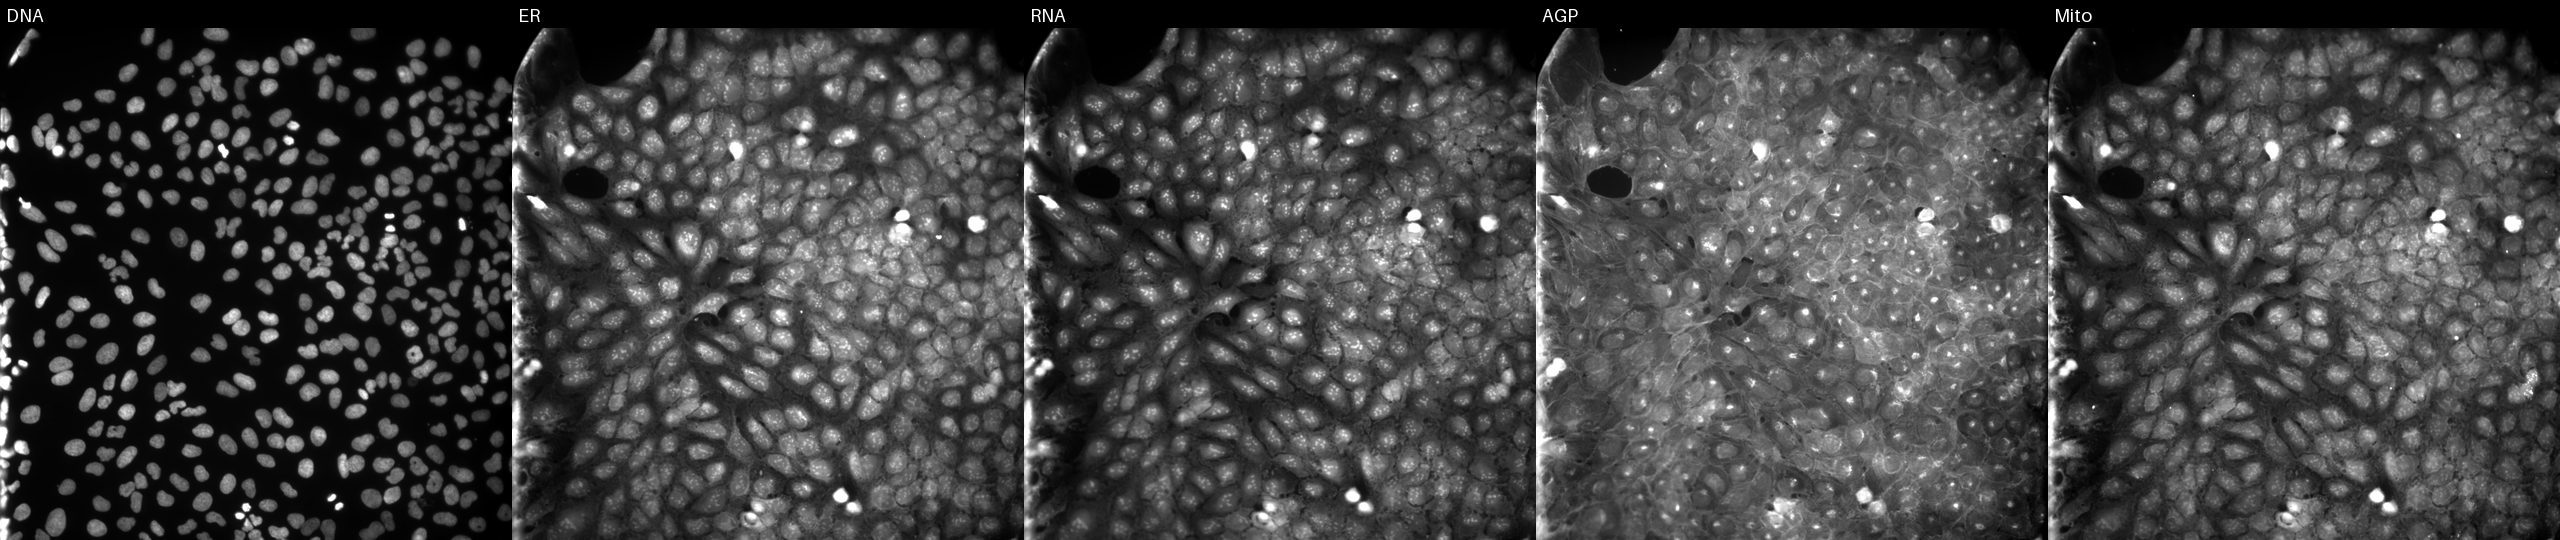
This image strip shows the five Cell Painting channels for a single field of U2OS cells treated with a small-molecule compound (InChIKey PDHOEZXEVJTFJL-UHFFFAOYSA-N) [SMILES: CCCS(=O)(=O)N1CCN(S(=O)(=O)c2ccccc2[N+](=O)[O-])CC1]. From left to right: Hoechst 33342, concanavalin A, SYTO 14, phalloidin and WGA, MitoTracker.